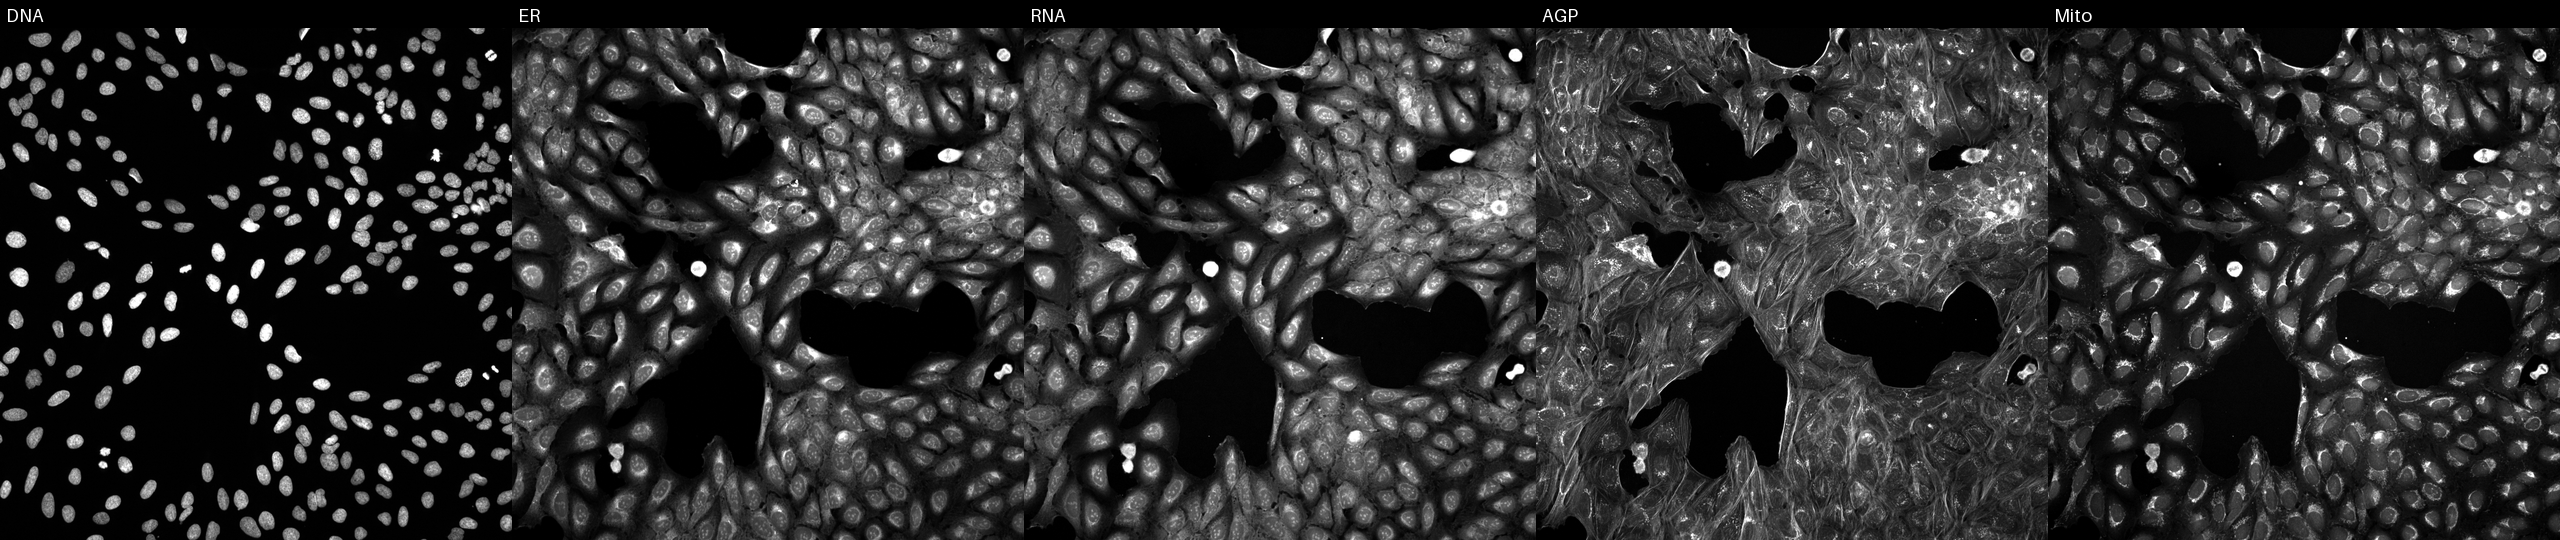
Five-channel Cell Painting image of U2OS cells treated with DMSO vehicle only (negative control) (JUMP id JCP2022_033924). From left to right: DNA, ER, RNA, AGP, and Mito.